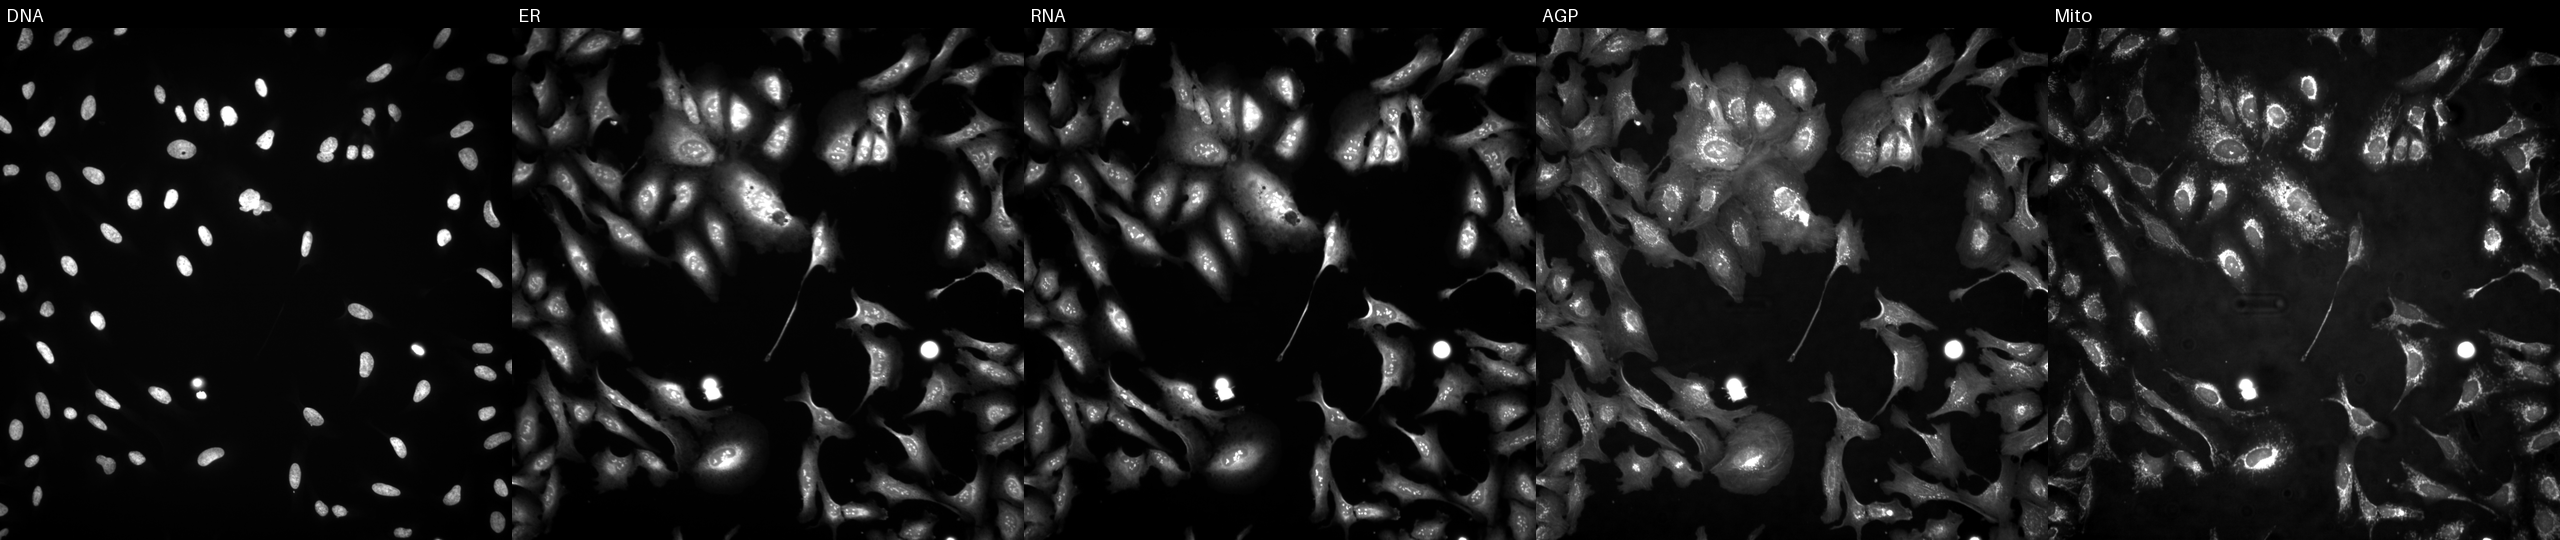
JUMP Cell Painting — ORF plate. U2OS cells with HSPBAP1 overexpressed (ORF). From left to right: DNA (nuclei); ER (endoplasmic reticulum); RNA (nucleoli and cytoplasmic RNA); AGP (actin cytoskeleton, Golgi, and plasma membrane); Mito (mitochondria). Source 4, plate BR00124787, well D04.